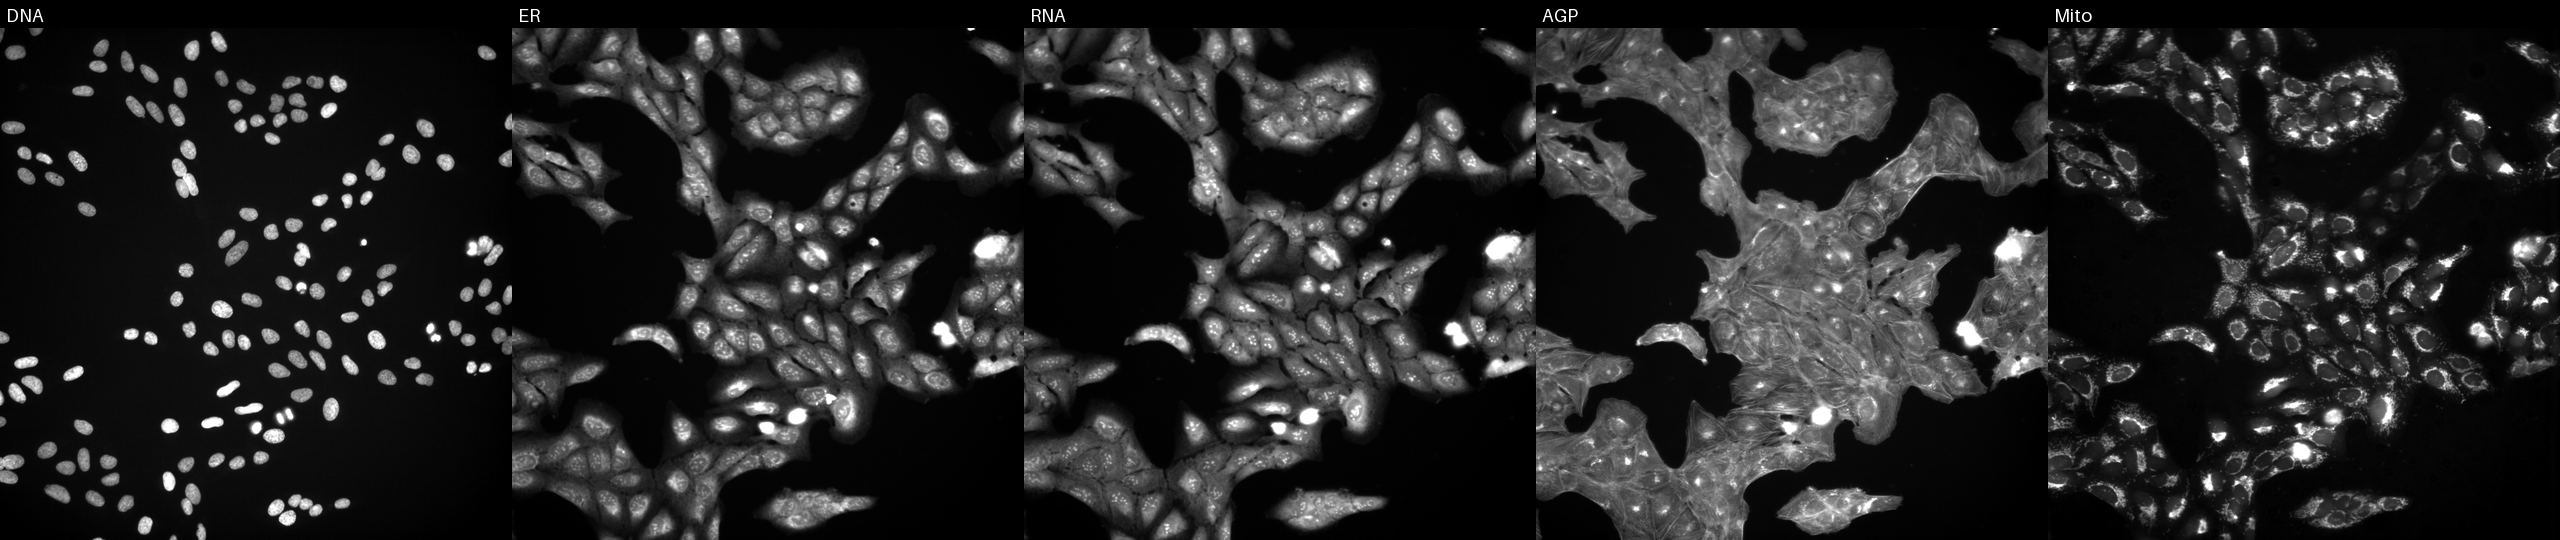
High-content fluorescence microscopy (Cell Painting). Cell line: U2OS. Perturbation: exposed to DMSO alone as a negative control. From left to right: DNA, ER, RNA, AGP, and Mito.